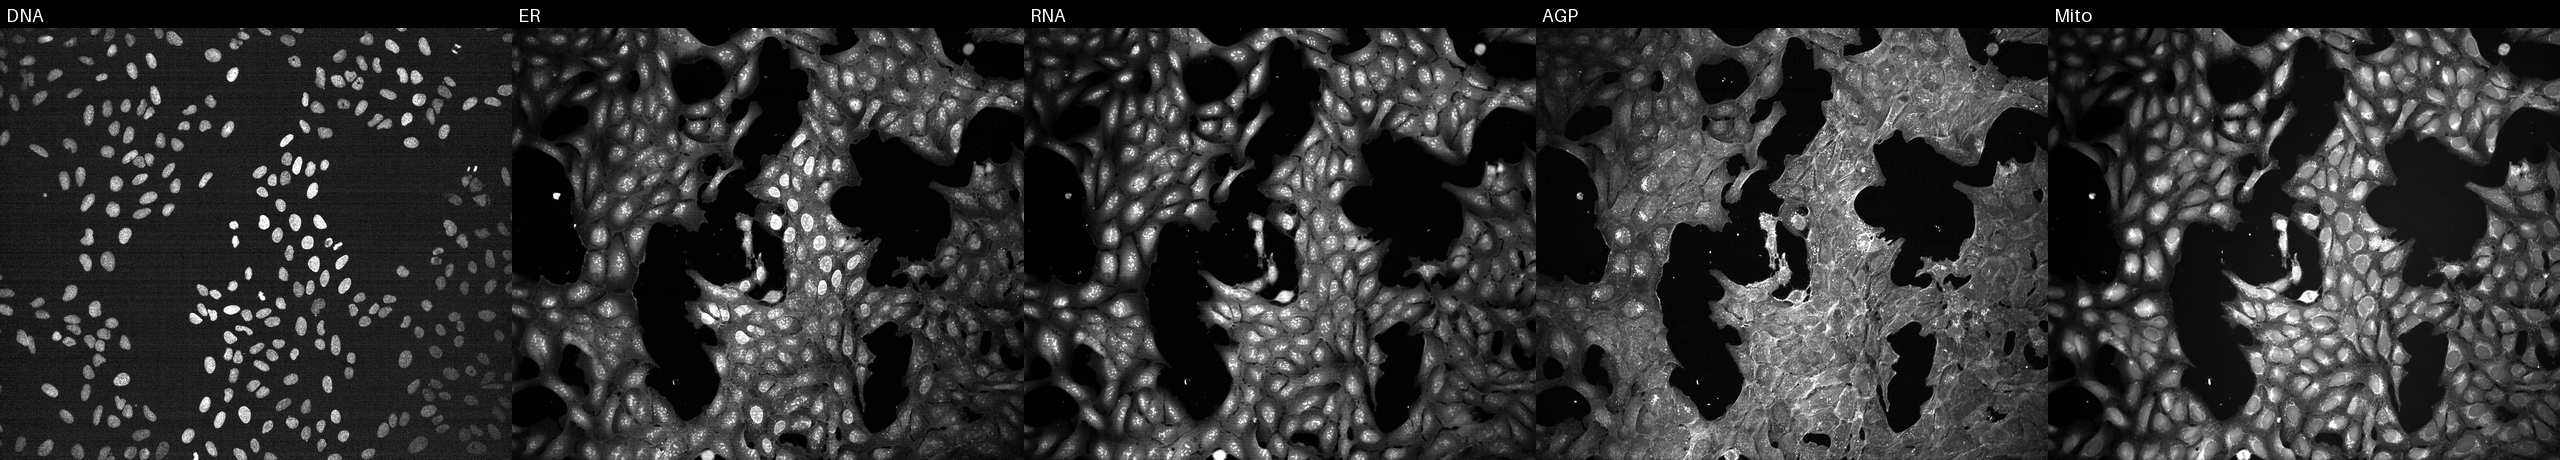
This image strip shows the five Cell Painting channels for a single field of U2OS cells treated with a small-molecule compound (InChIKey UQNAFPHGVPVTAL-UHFFFAOYSA-N) (JUMP id JCP2022_090884). The five panels, left to right, show Hoechst 33342, concanavalin A, SYTO 14, phalloidin and WGA, MitoTracker. Source 7, plate CP1-SC1-25, well N23.